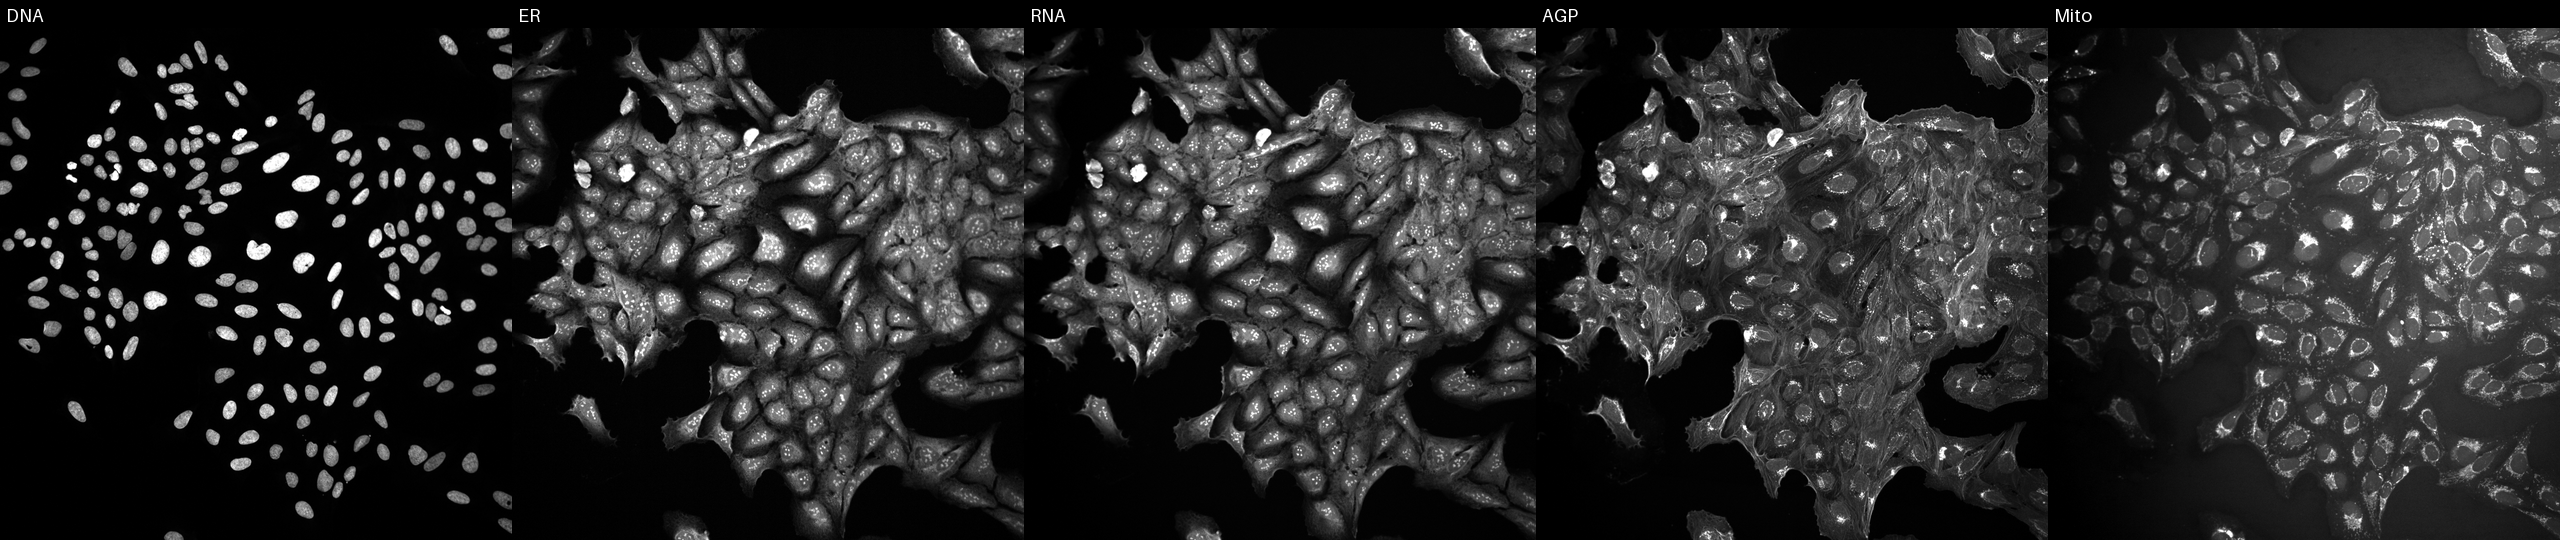
This image strip shows the five Cell Painting channels for a single field of U2OS cells exposed to the positive-control compound quinidine. From left to right: Hoechst 33342, concanavalin A, SYTO 14, phalloidin and WGA, MitoTracker.